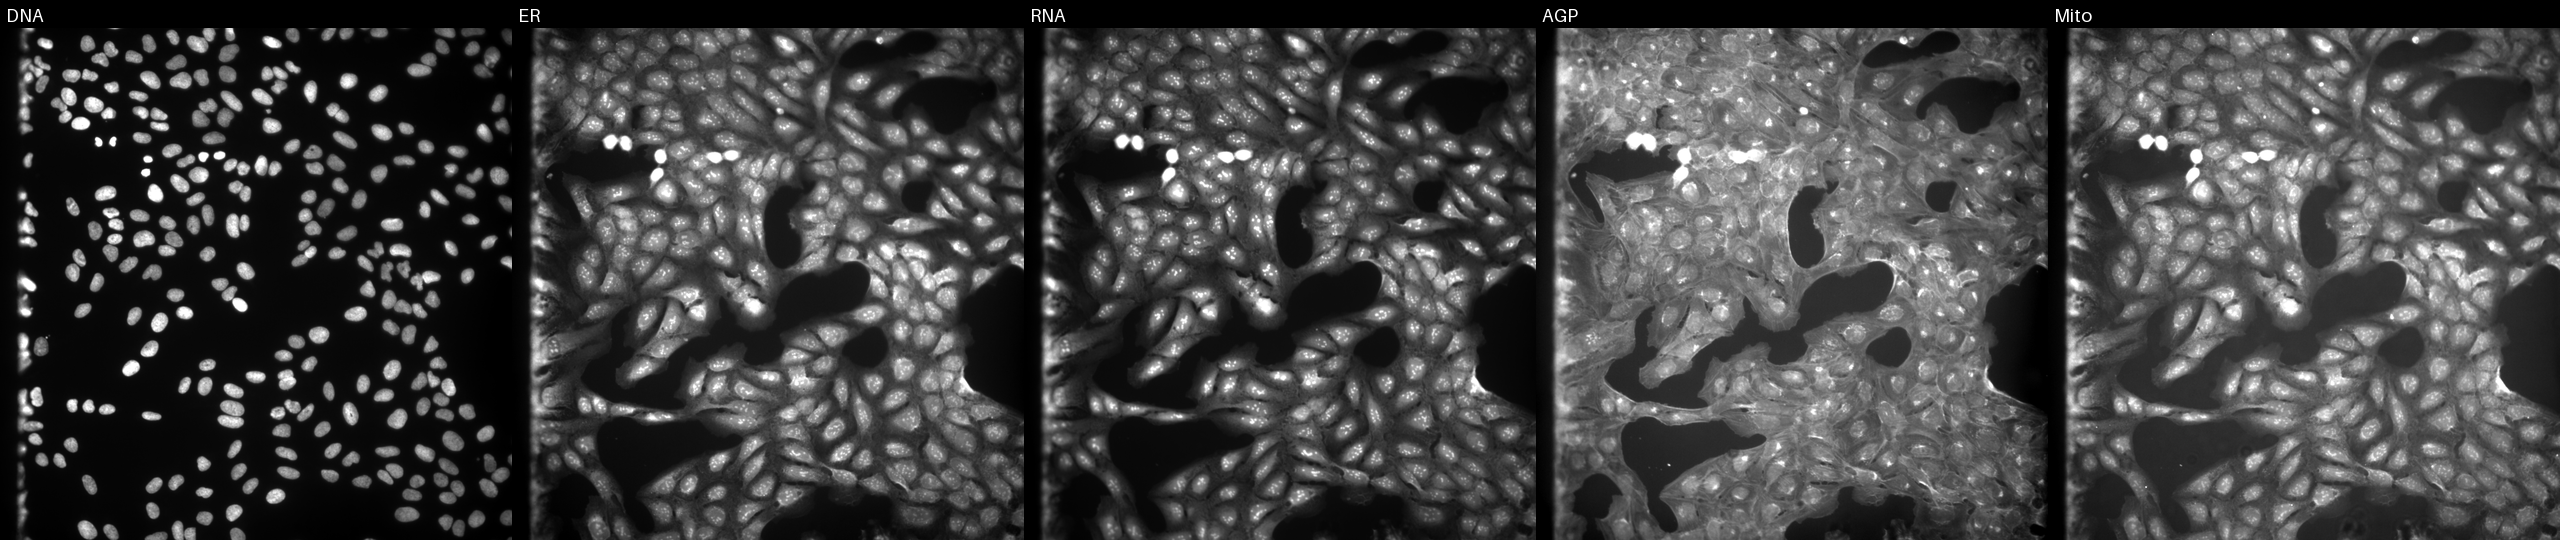
Channels (left→right): Hoechst 33342, concanavalin A, SYTO 14, phalloidin and WGA, MitoTracker. U2OS osteosarcoma cells exposed to a small-molecule compound (InChIKey KTVPUWIMBPTRCY-UHFFFAOYSA-N) (JUMP id JCP2022_046965). Cell Painting assay, JUMP-CP dataset.